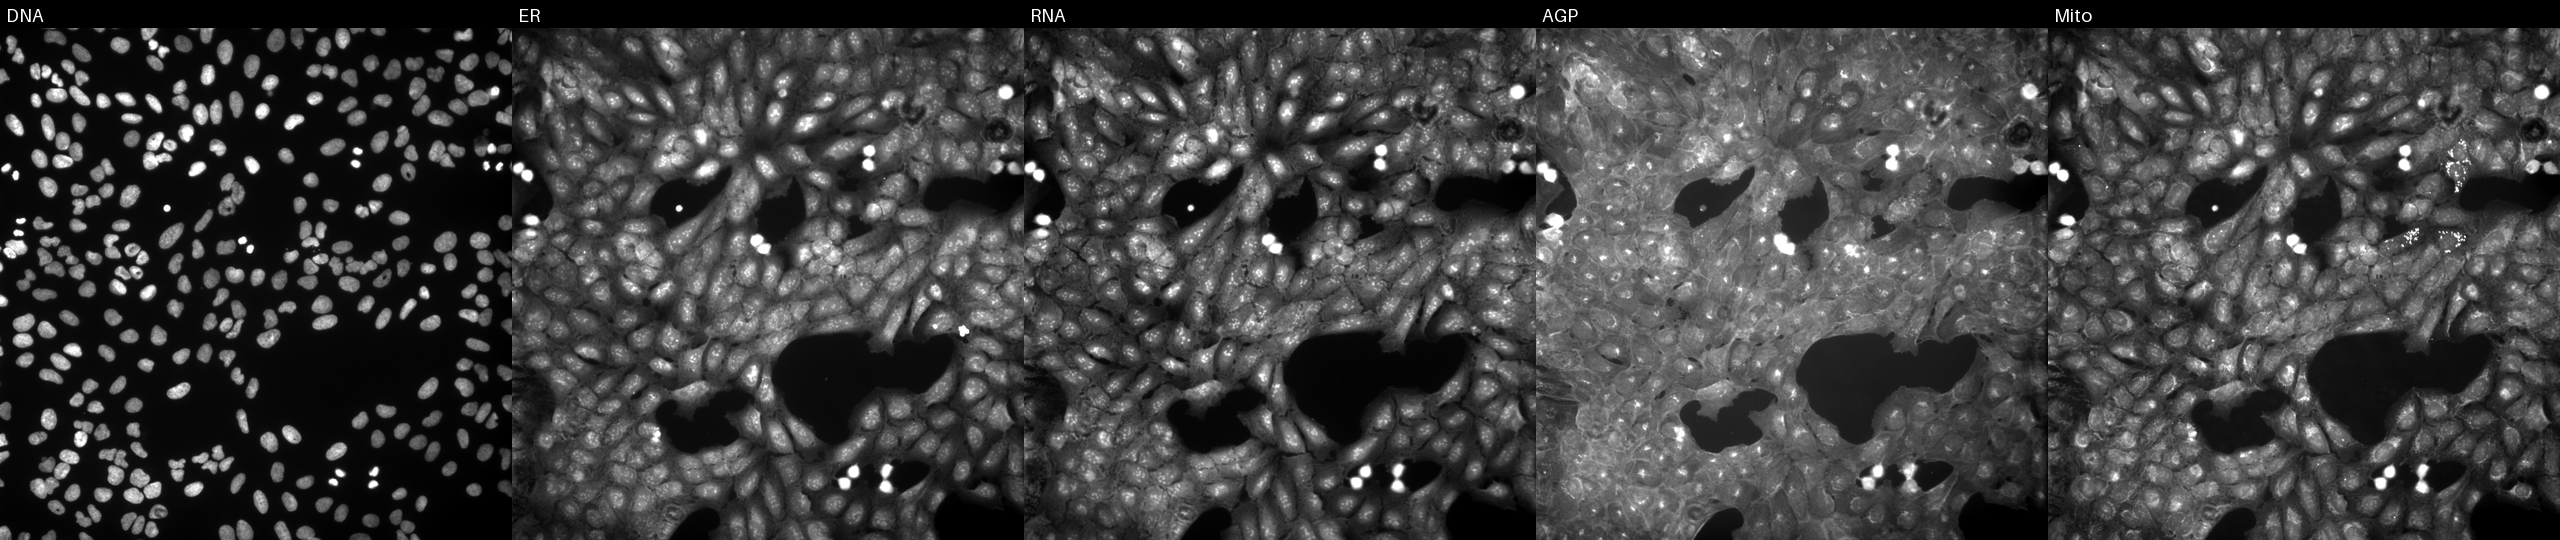
High-content fluorescence microscopy (Cell Painting). Cell line: U2OS. Perturbation: exposed to a small-molecule compound. The five panels, left to right, show DNA (nuclei); ER (endoplasmic reticulum); RNA (nucleoli and cytoplasmic RNA); AGP (actin cytoskeleton, Golgi, and plasma membrane); Mito (mitochondria).